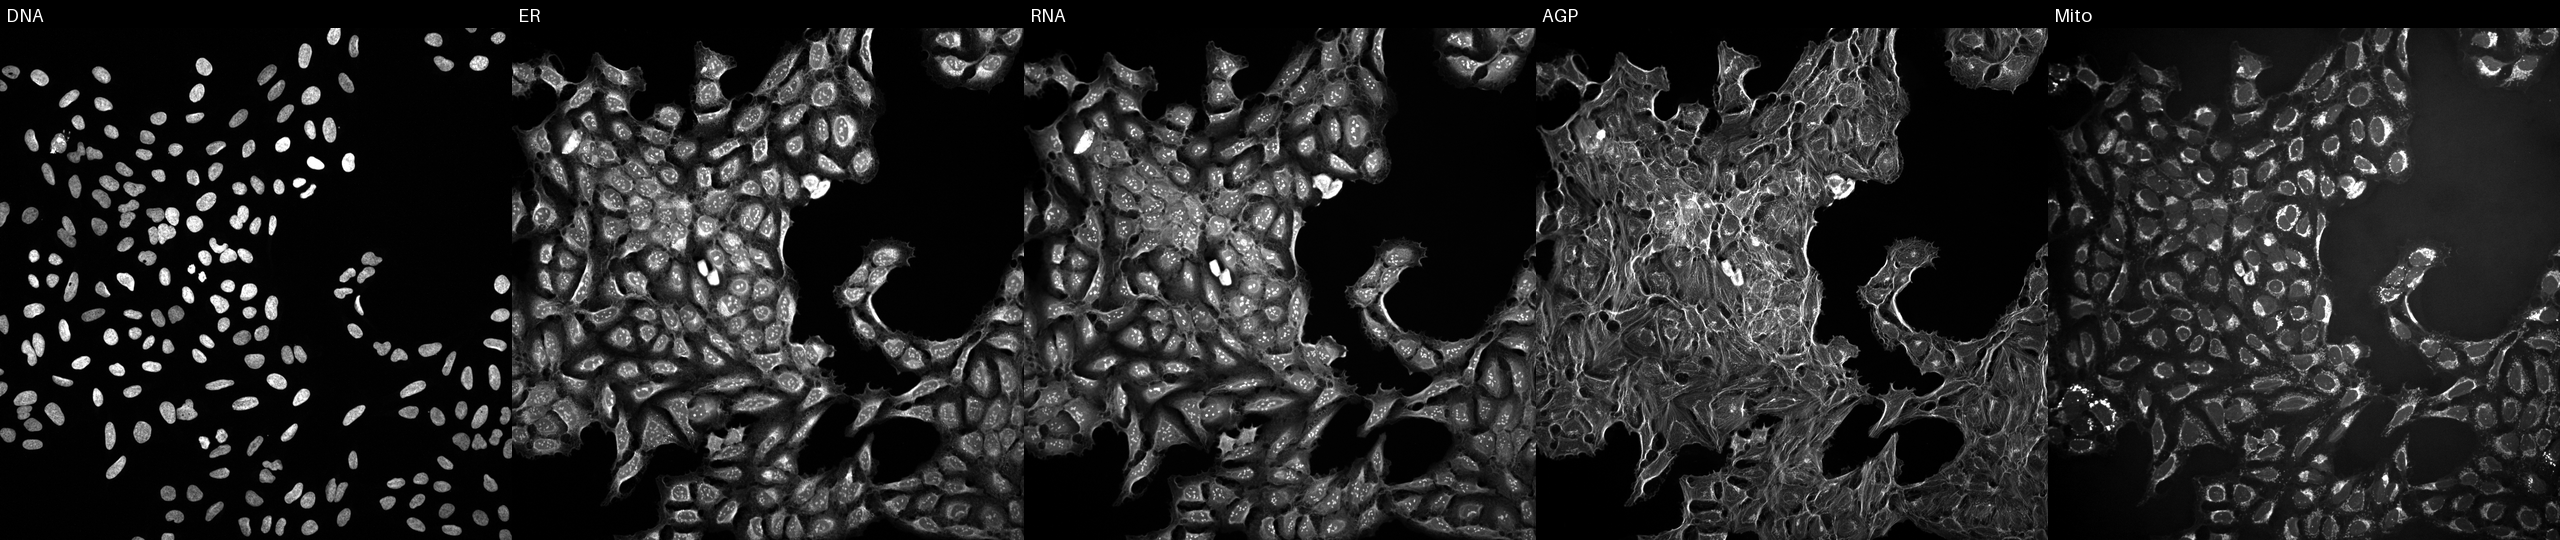
Five-channel Cell Painting image of U2OS cells exposed to a small-molecule compound (InChIKey BYBLEWFAAKGYCD-UHFFFAOYSA-N) (JUMP id JCP2022_009419). Panels show, left to right, DNA (nuclei); ER (endoplasmic reticulum); RNA (nucleoli and cytoplasmic RNA); AGP (actin cytoskeleton, Golgi, and plasma membrane); Mito (mitochondria). Source 10, plate Dest210727-153003, well O03.